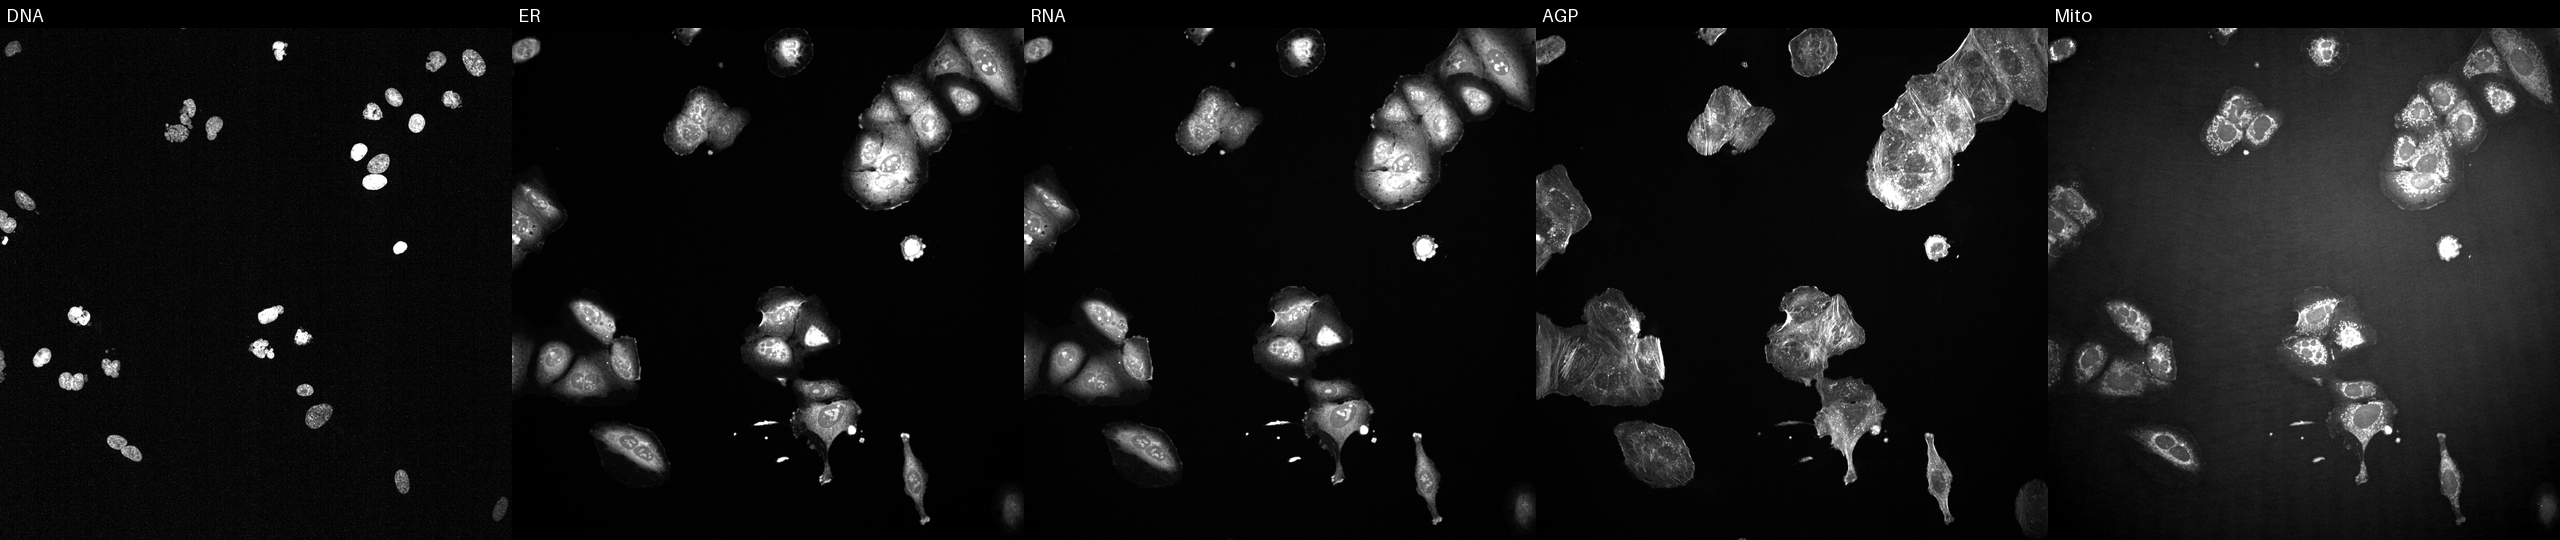
U2OS cells, Cell Painting assay, exposed to a small-molecule compound (InChIKey CMYHZFCJPORPHY-UHFFFAOYSA-N) [SMILES: CSc1nc(=N)cc(Oc2ccc(-c3nc(=Nc4cccc(C(F)(F)F)c4)[nH][nH]3)cc2)[nH]1] (JUMP id JCP2022_012198). Channels (left→right): Hoechst 33342, concanavalin A, SYTO 14, phalloidin and WGA, MitoTracker. Each panel is percentile-stretched 16-bit fluorescence.